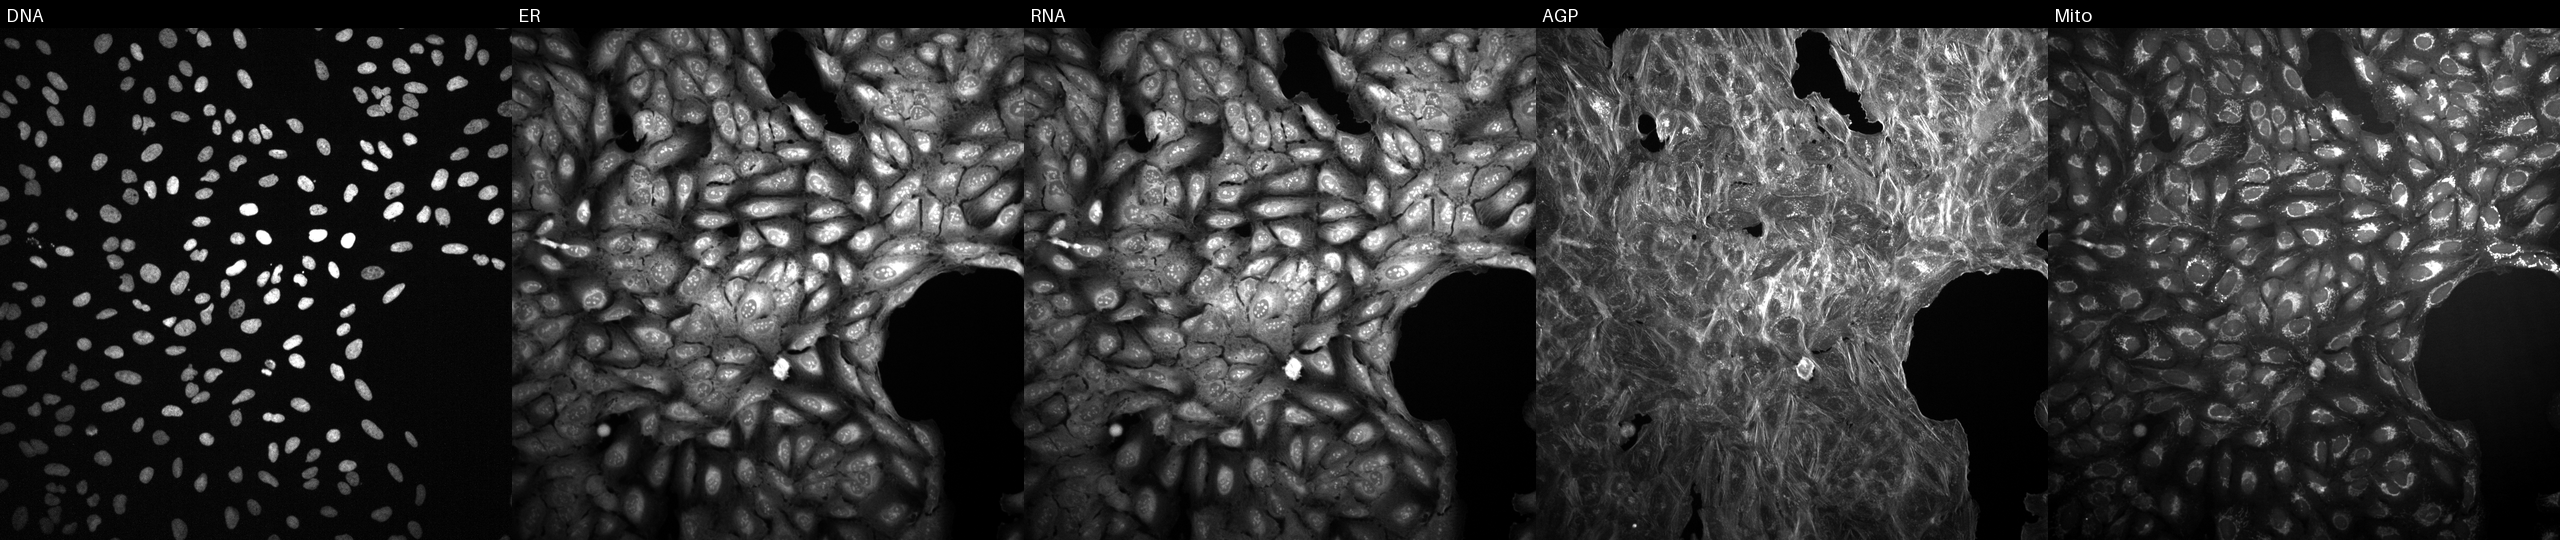
JUMP Cell Painting — TARGET2 plate. U2OS cells perturbed with a small-molecule compound (InChIKey VGZSUPCWNCWDAN-UHFFFAOYSA-N). Panels show, left to right, Hoechst 33342, concanavalin A, SYTO 14, phalloidin and WGA, MitoTracker. Source 2, plate 1053597936, well M08.